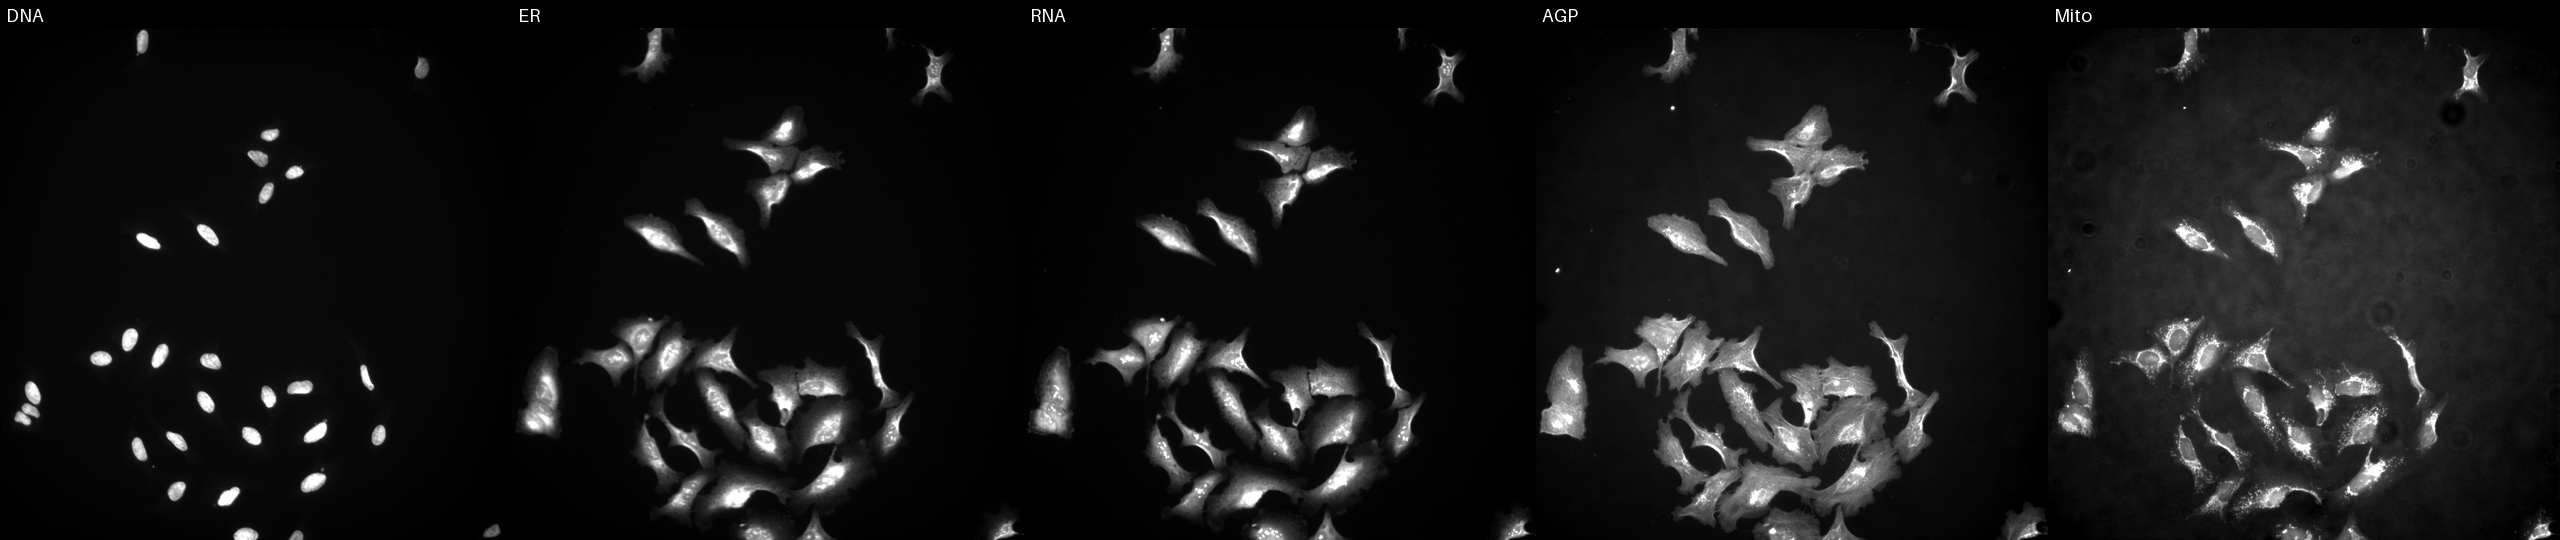
The five panels, left to right, show Hoechst 33342, concanavalin A, SYTO 14, phalloidin and WGA, MitoTracker. U2OS osteosarcoma cells transduced with an ORF construct for MDM1 (JUMP id JCP2022_911478). Cell Painting assay, JUMP-CP dataset.